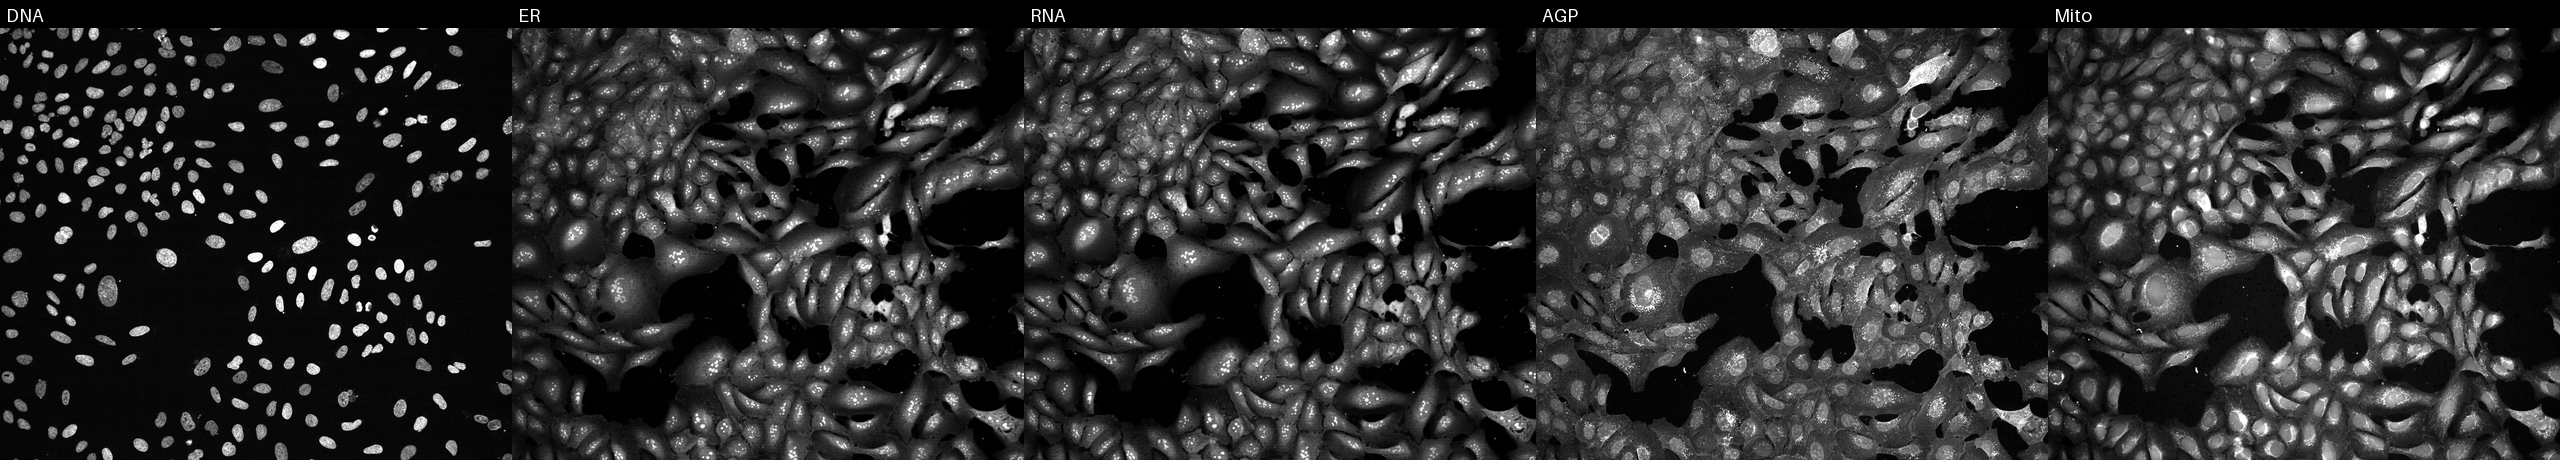
Five-channel Cell Painting image of U2OS cells with MOGS knocked out by CRISPR (JUMP id JCP2022_804241). Channels (left→right): DNA (nuclei); ER (endoplasmic reticulum); RNA (nucleoli and cytoplasmic RNA); AGP (actin cytoskeleton, Golgi, and plasma membrane); Mito (mitochondria). Source 13, plate CP-CC9-R1-01, well B09.